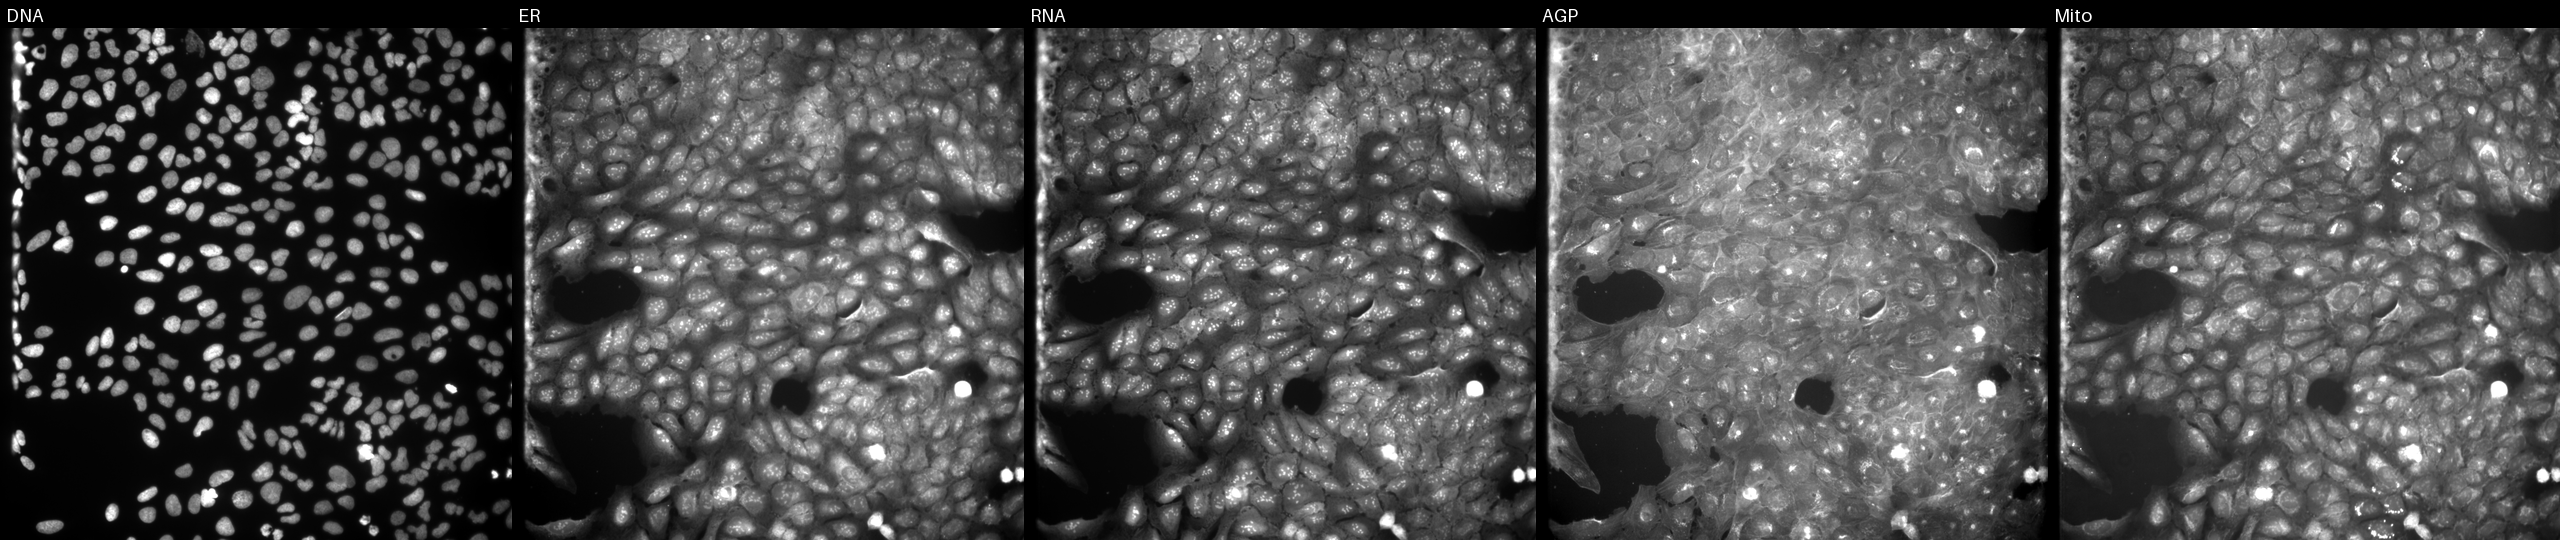
This image strip shows the five Cell Painting channels for a single field of U2OS cells treated with a small-molecule compound. Channels (left→right): Hoechst 33342, concanavalin A, SYTO 14, phalloidin and WGA, MitoTracker. Source 9, plate GR00003381, well E13.